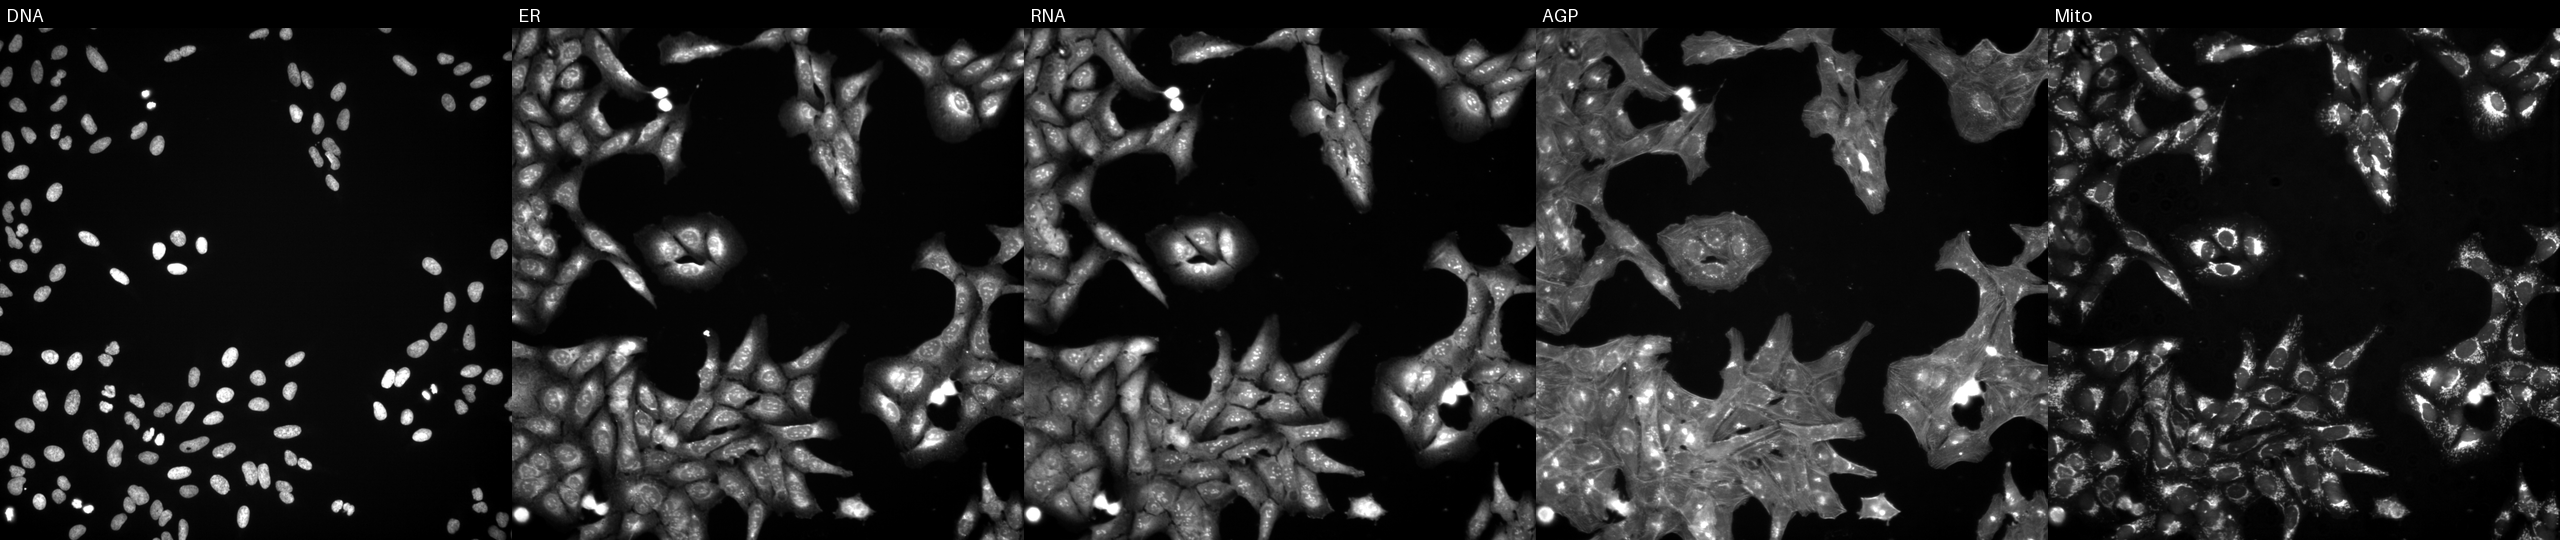
U2OS cells, Cell Painting assay, exposed to DMSO alone as a negative control (JUMP id JCP2022_033924). The five panels, left to right, show DNA, ER, RNA, AGP, and Mito. Each panel is percentile-stretched 16-bit fluorescence. Source 3, plate BR5867b3, well D02.